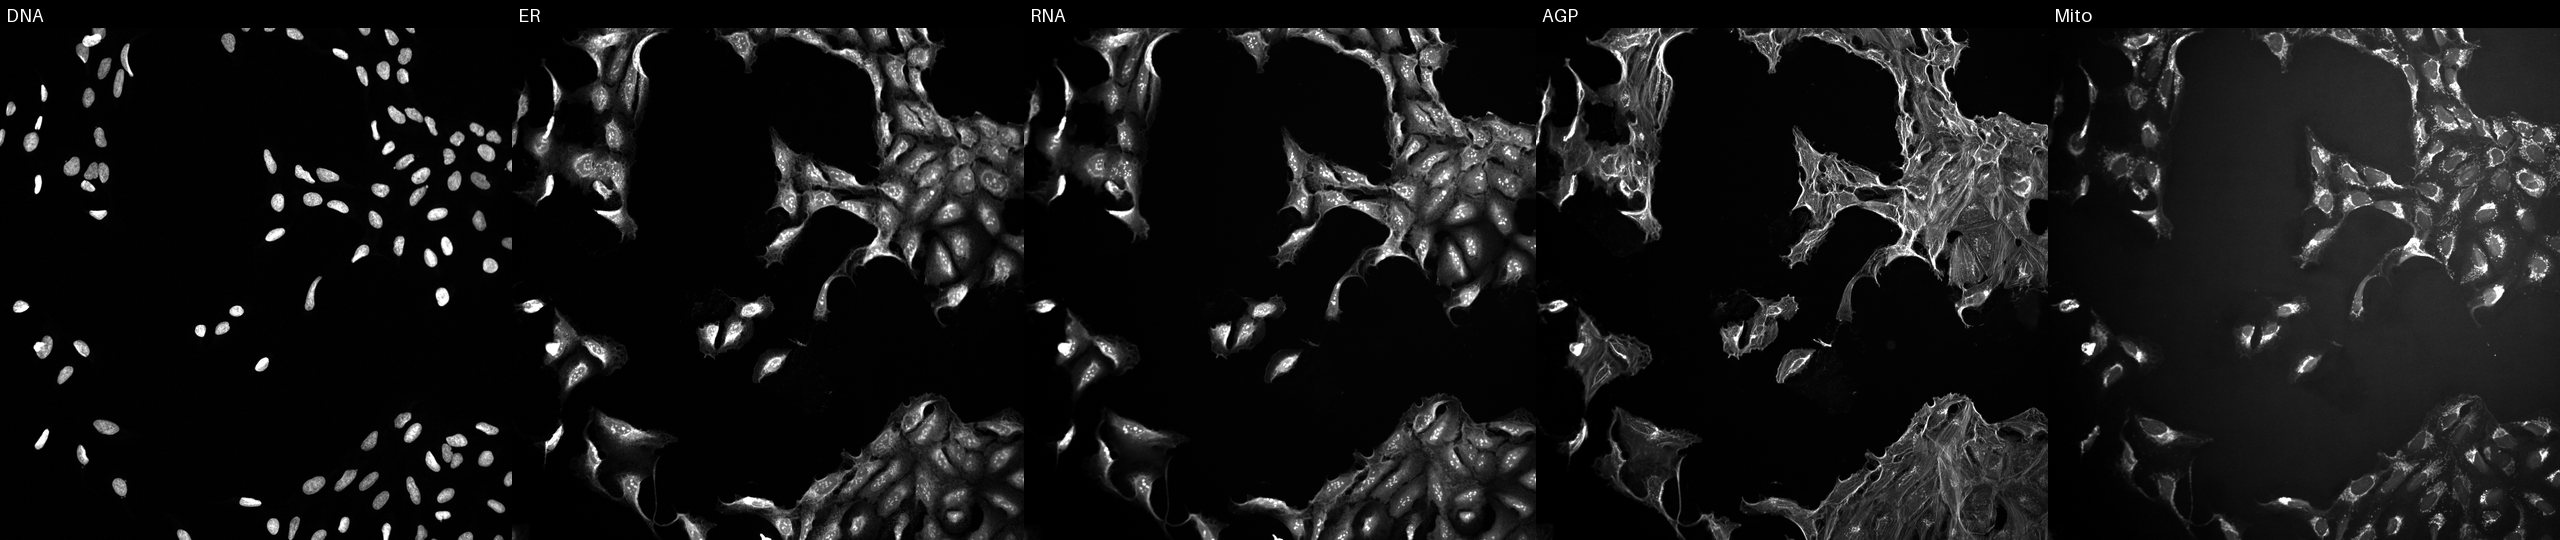
This image strip shows the five Cell Painting channels for a single field of U2OS cells treated with a small-molecule compound (InChIKey NMUSYJAQQFHJEW-UHFFFAOYSA-N). Panels show, left to right, DNA (nuclei); ER (endoplasmic reticulum); RNA (nucleoli and cytoplasmic RNA); AGP (actin cytoskeleton, Golgi, and plasma membrane); Mito (mitochondria).